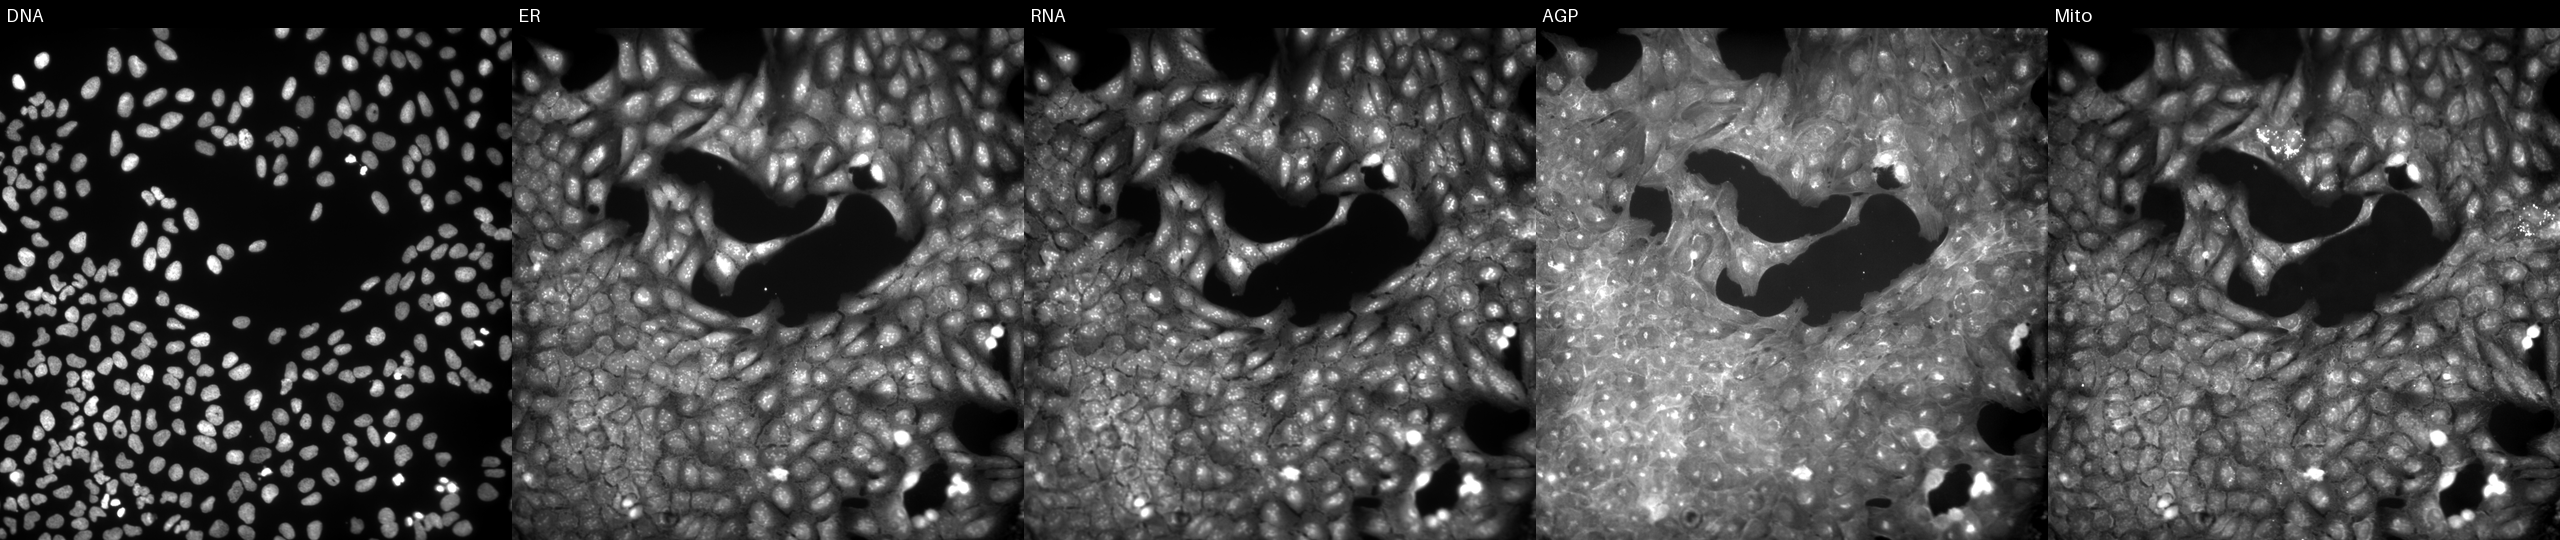
High-content fluorescence microscopy (Cell Painting). Cell line: U2OS. Perturbation: exposed to a small-molecule compound (InChIKey SFHGDCGOMVVLAV-UHFFFAOYSA-N) (JUMP id JCP2022_082826). From left to right: Hoechst 33342, concanavalin A, SYTO 14, phalloidin and WGA, MitoTracker. Source 9, plate GR00003381, well AB20.